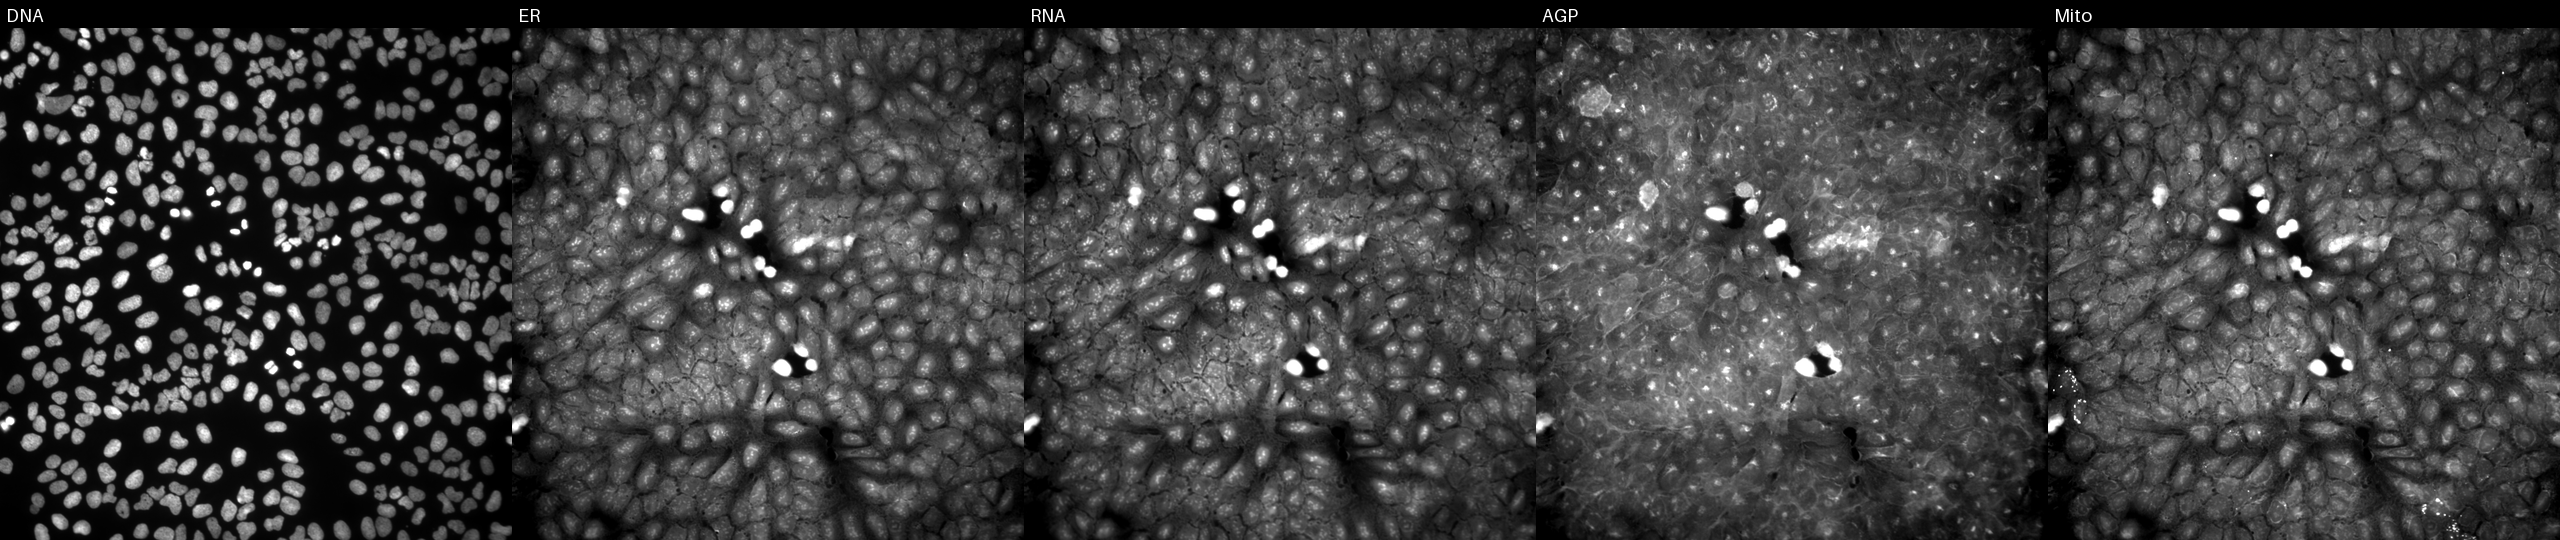
JUMP Cell Painting — COMPOUND plate. U2OS cells exposed to the positive-control compound quinidine. Channels (left→right): Hoechst 33342, concanavalin A, SYTO 14, phalloidin and WGA, MitoTracker. Source 9, plate GR00003381, well W24.